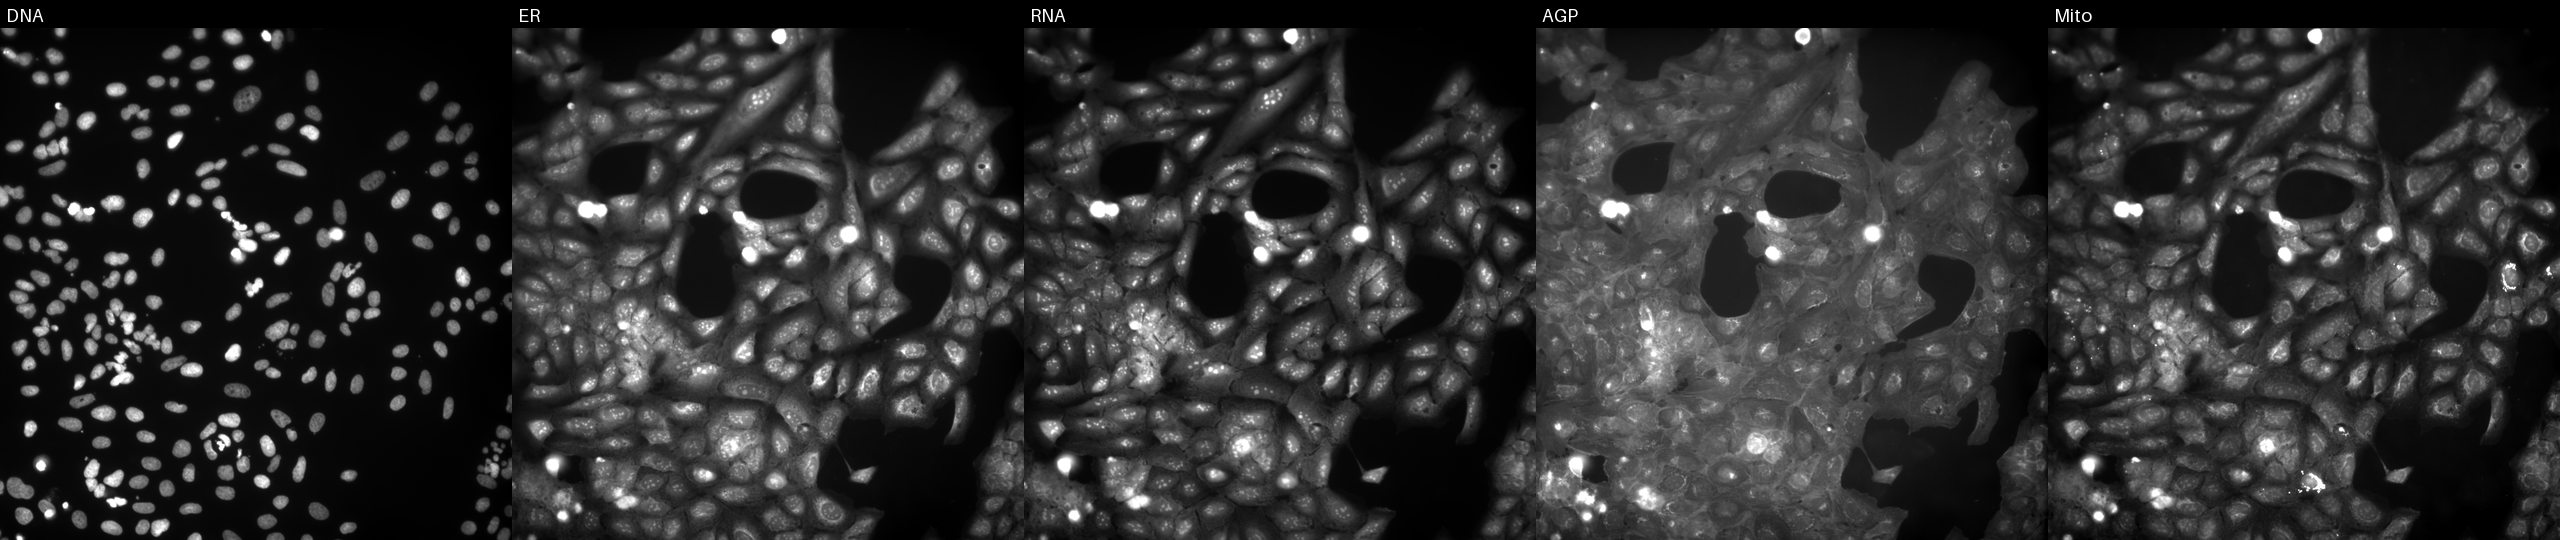
U2OS cells, Cell Painting assay, perturbed with a small-molecule compound [SMILES: CCOc1ccc(S(=O)(=O)N(C(C)=O)c2ccc3oc(C)c(C(=O)OC)c3c2)cc1] (JUMP id JCP2022_003779). Channels (left→right): DNA, ER, RNA, AGP, and Mito. Each panel is percentile-stretched 16-bit fluorescence.